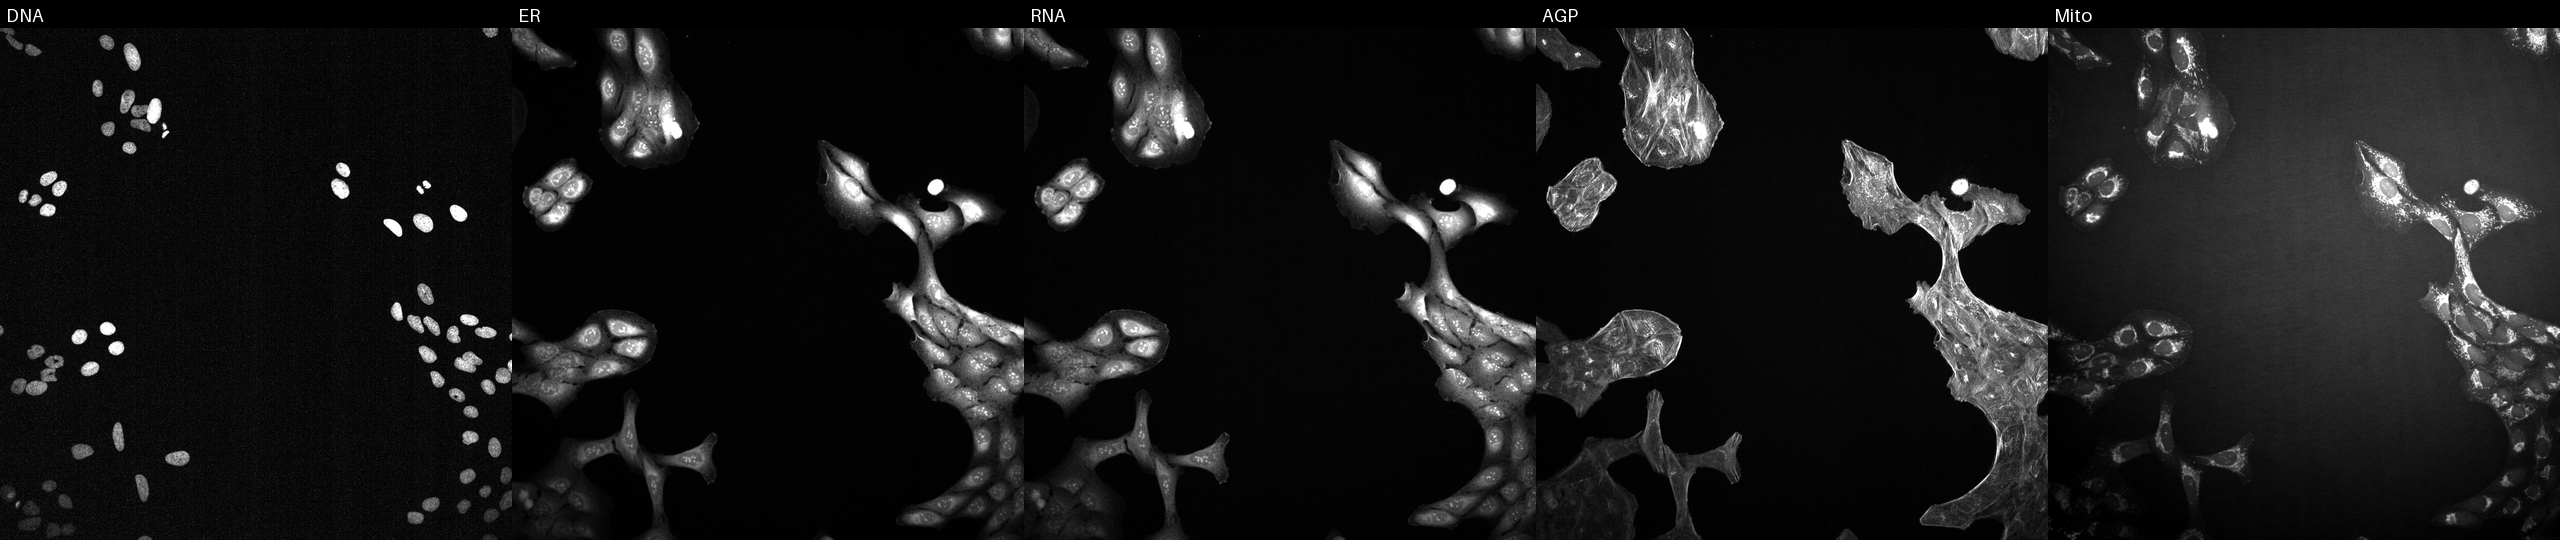
High-content fluorescence microscopy (Cell Painting). Cell line: U2OS. Perturbation: exposed to a small-molecule compound (JUMP id JCP2022_108326). The five panels, left to right, show Hoechst 33342, concanavalin A, SYTO 14, phalloidin and WGA, MitoTracker.